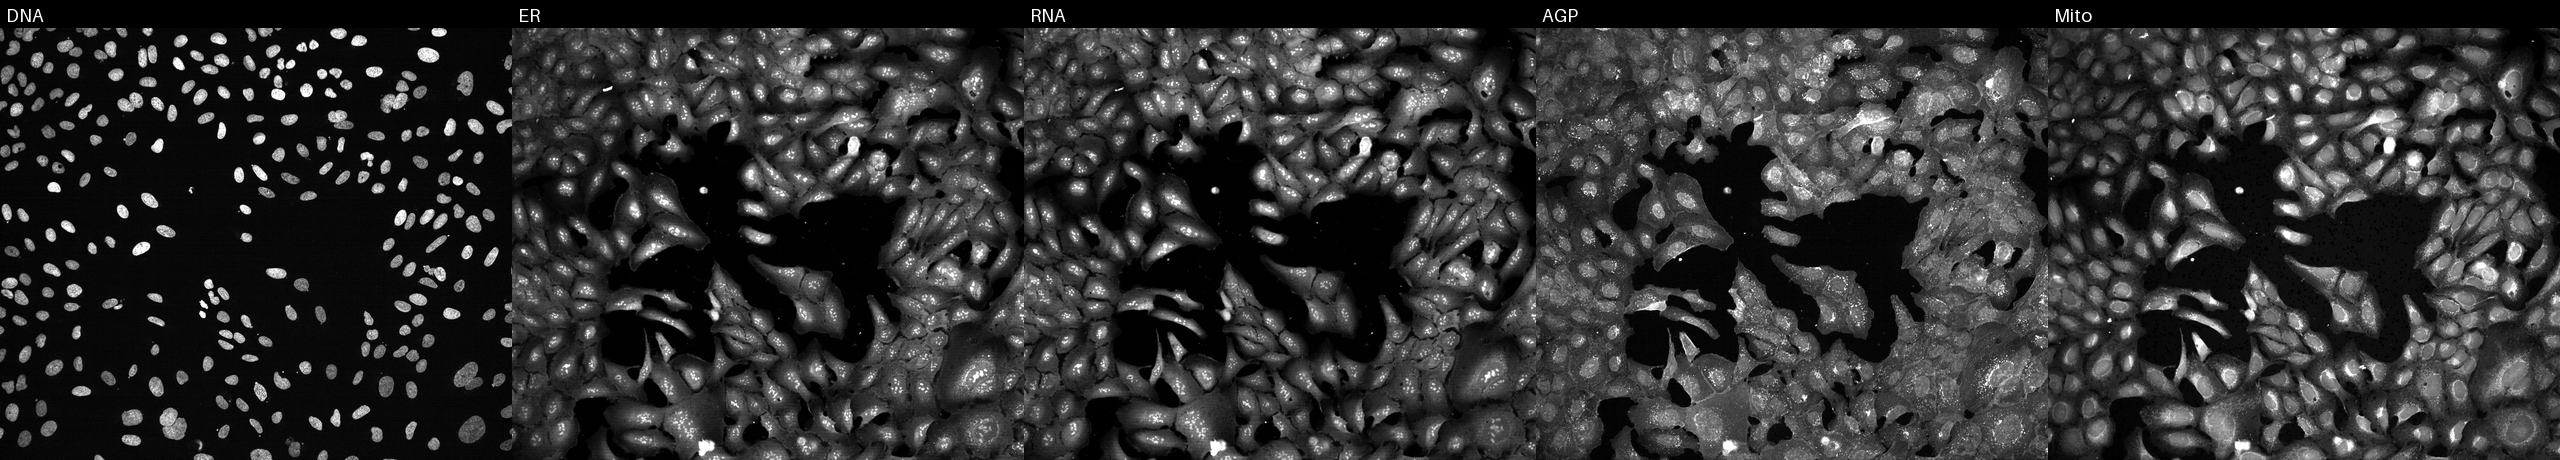
This image strip shows the five Cell Painting channels for a single field of U2OS cells CRISPR-edited to disrupt UGT2A3. From left to right: DNA (nuclei); ER (endoplasmic reticulum); RNA (nucleoli and cytoplasmic RNA); AGP (actin cytoskeleton, Golgi, and plasma membrane); Mito (mitochondria). Source 13, plate CP-CC9-R1-02, well F11.